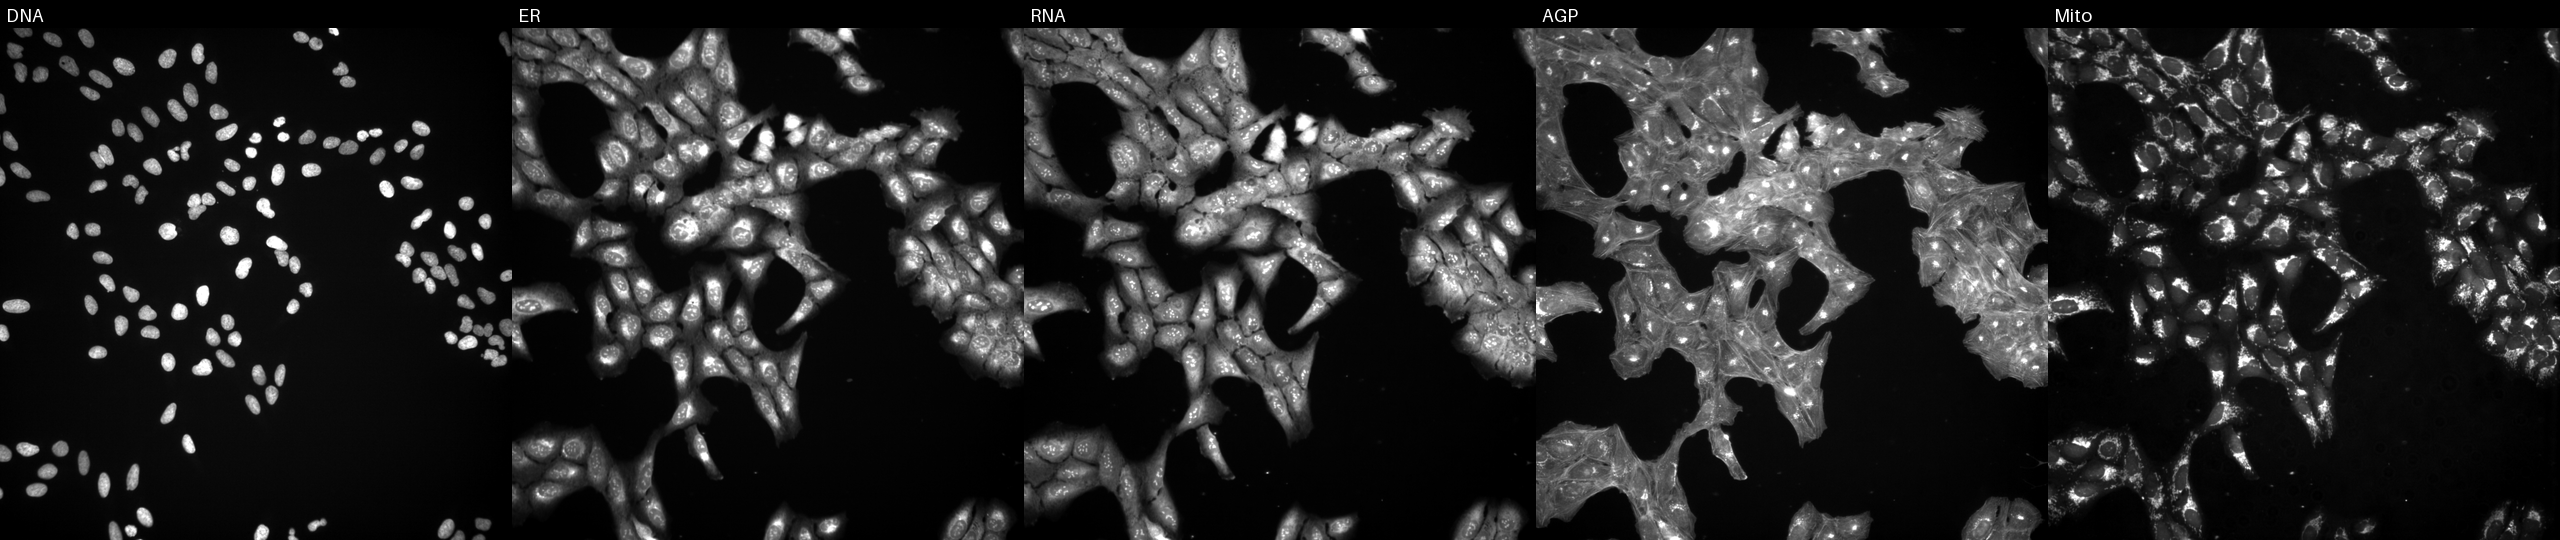
Five-channel Cell Painting image of U2OS cells exposed to a small-molecule compound (InChIKey JPKKDNGXWRMSKW-UHFFFAOYSA-N). Panels show, left to right, DNA (nuclei); ER (endoplasmic reticulum); RNA (nucleoli and cytoplasmic RNA); AGP (actin cytoskeleton, Golgi, and plasma membrane); Mito (mitochondria).